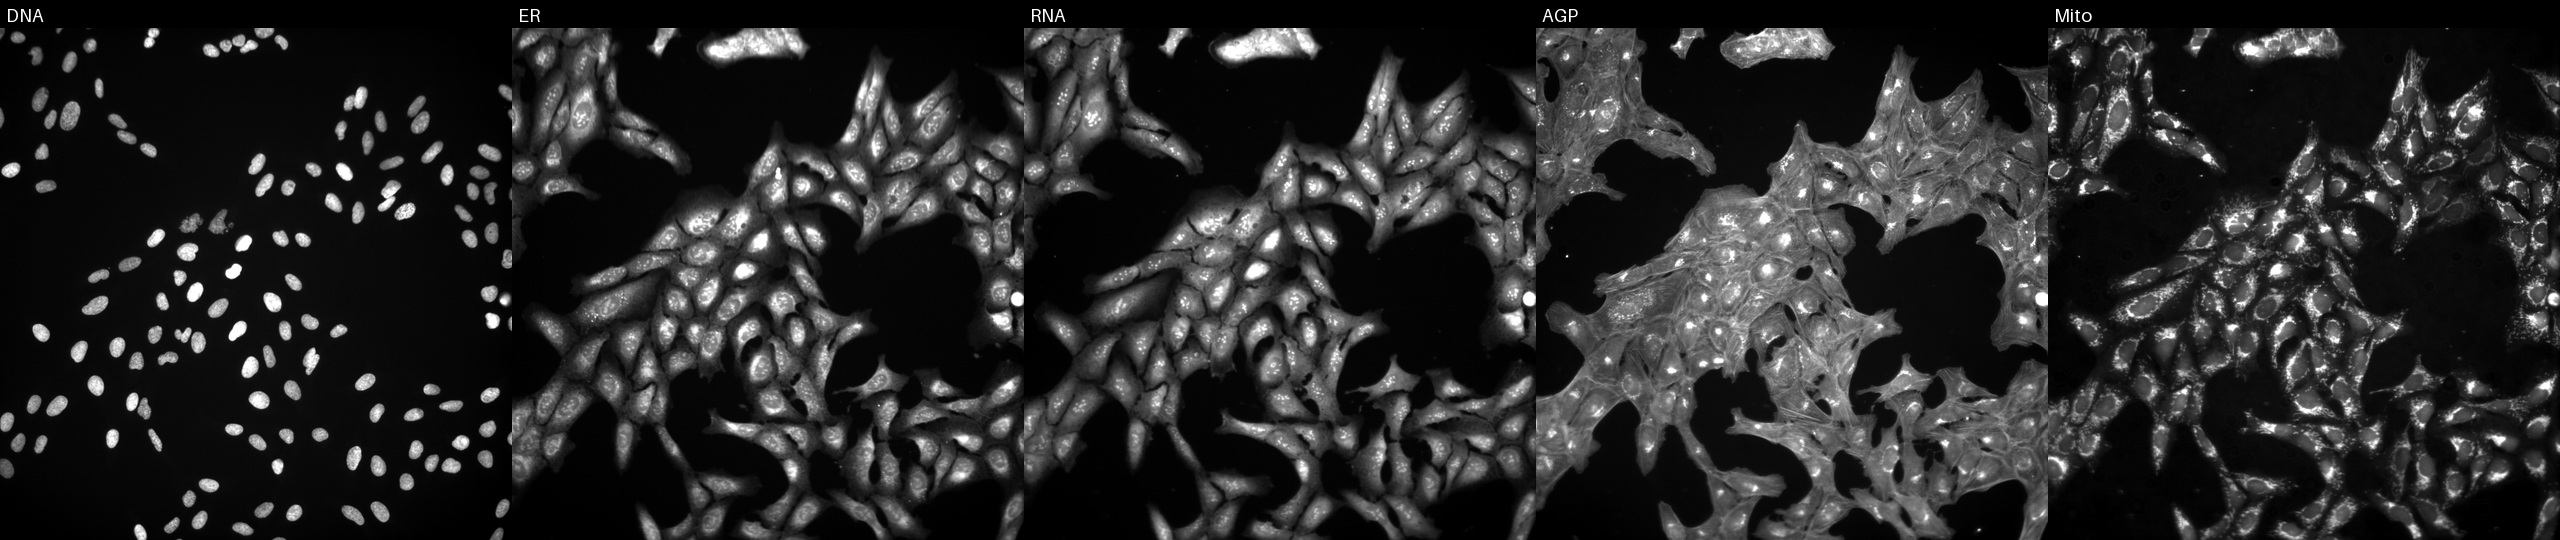
This image strip shows the five Cell Painting channels for a single field of U2OS cells perturbed with a small-molecule compound (InChIKey QHALZACAAMKUSS-UHFFFAOYSA-N) (JUMP id JCP2022_073387). Panels show, left to right, DNA (nuclei); ER (endoplasmic reticulum); RNA (nucleoli and cytoplasmic RNA); AGP (actin cytoskeleton, Golgi, and plasma membrane); Mito (mitochondria). Source 3, plate BR5867a3, well A07.